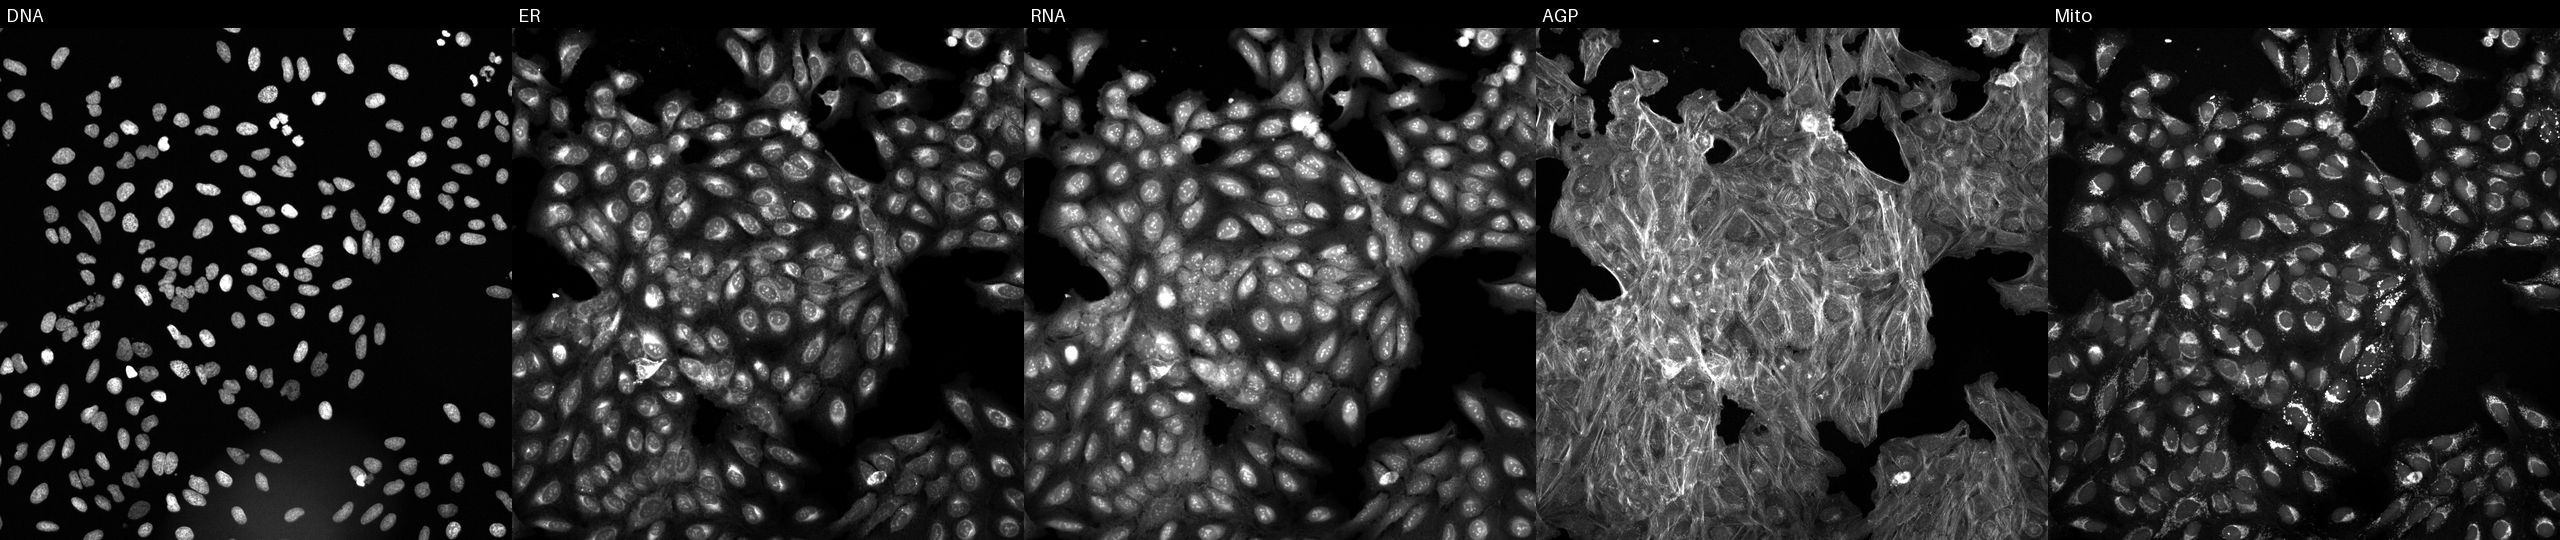
U2OS cells, Cell Painting assay, treated with DMSO vehicle only (negative control) (JUMP id JCP2022_033924). From left to right: Hoechst 33342, concanavalin A, SYTO 14, phalloidin and WGA, MitoTracker. Each panel is percentile-stretched 16-bit fluorescence.